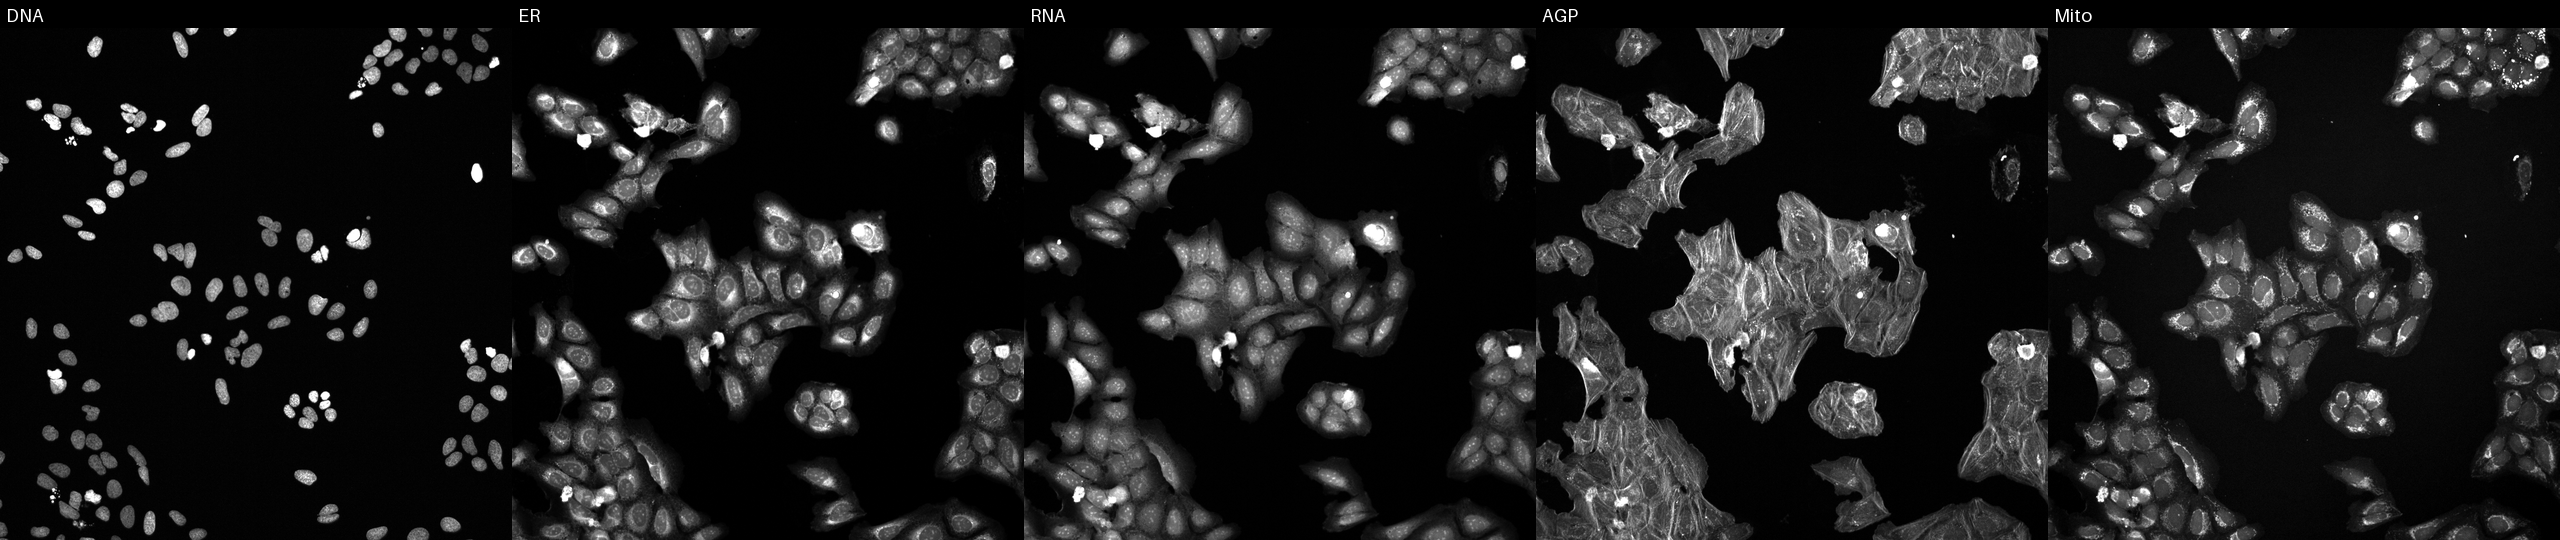
High-content fluorescence microscopy (Cell Painting). Cell line: U2OS. Perturbation: perturbed with a small-molecule compound (JUMP id JCP2022_106680). Channels (left→right): Hoechst 33342, concanavalin A, SYTO 14, phalloidin and WGA, MitoTracker. Source 6, plate 110000294901, well M20.